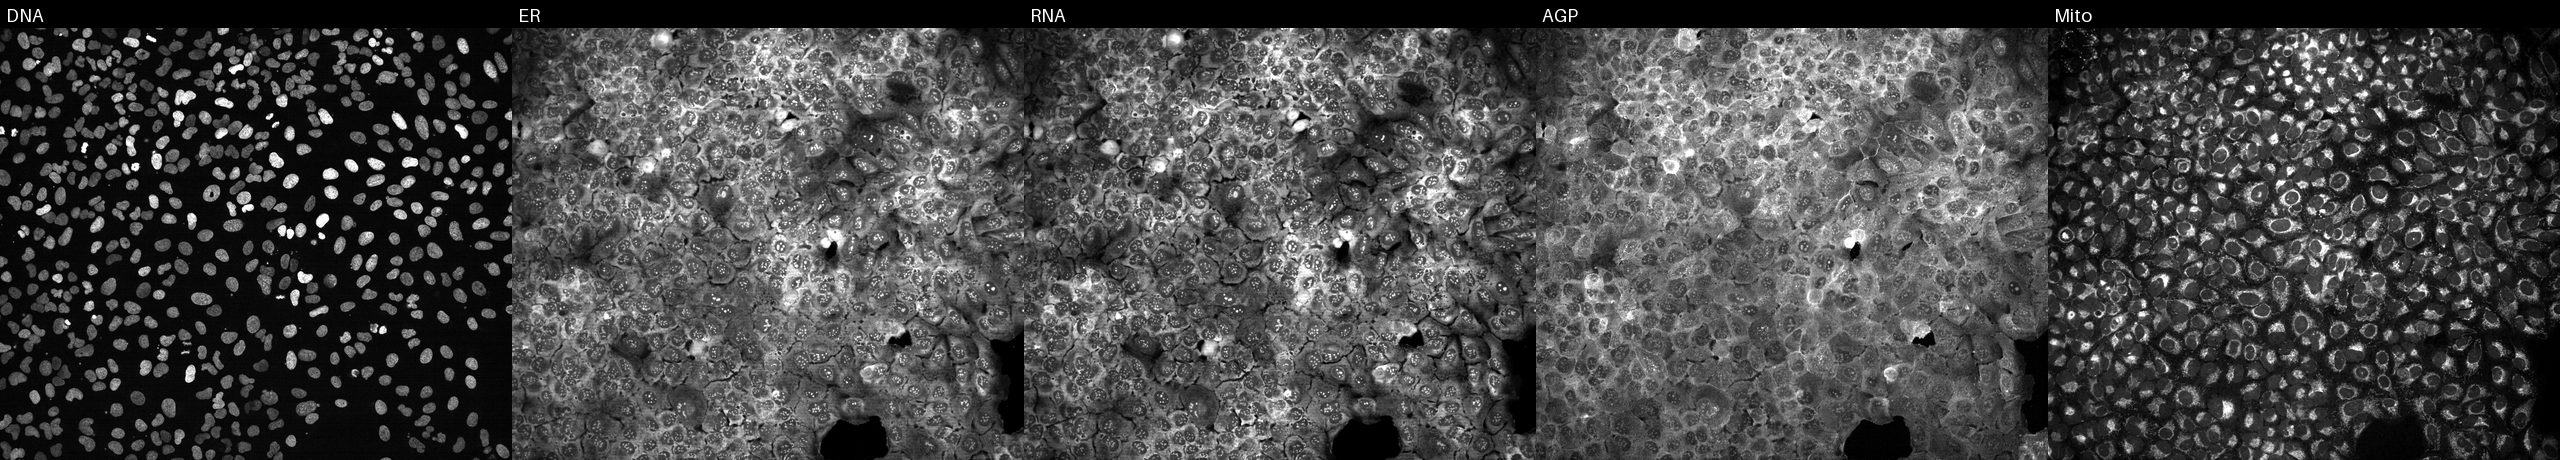
The five panels, left to right, show DNA, ER, RNA, AGP, and Mito. U2OS osteosarcoma cells CRISPR-edited to disrupt SLC19A2. Cell Painting assay, JUMP-CP dataset.